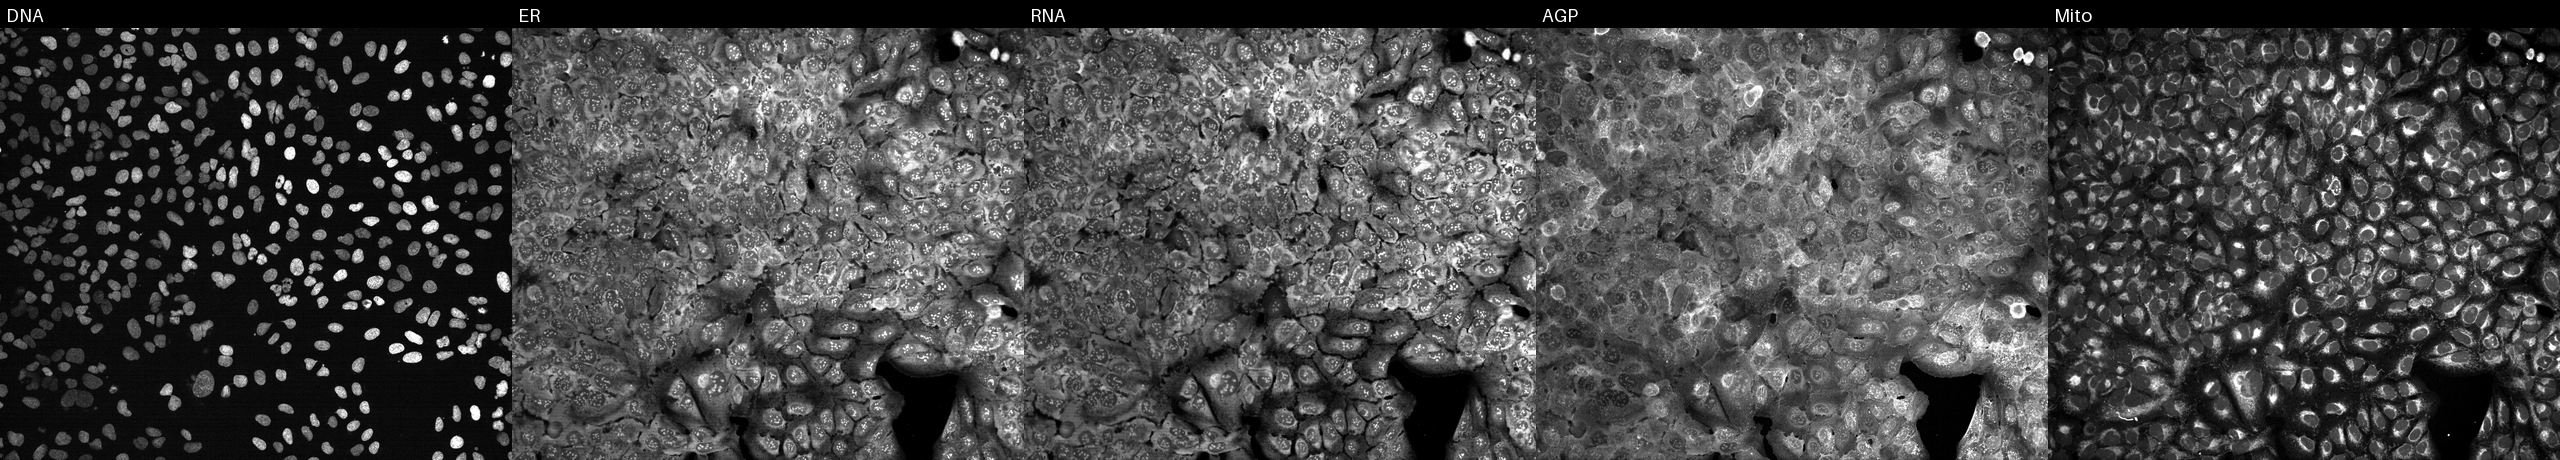
The five panels, left to right, show DNA, ER, RNA, AGP, and Mito. U2OS osteosarcoma cells with SMC4 knocked out by CRISPR (JUMP id JCP2022_806643). Cell Painting assay, JUMP-CP dataset.